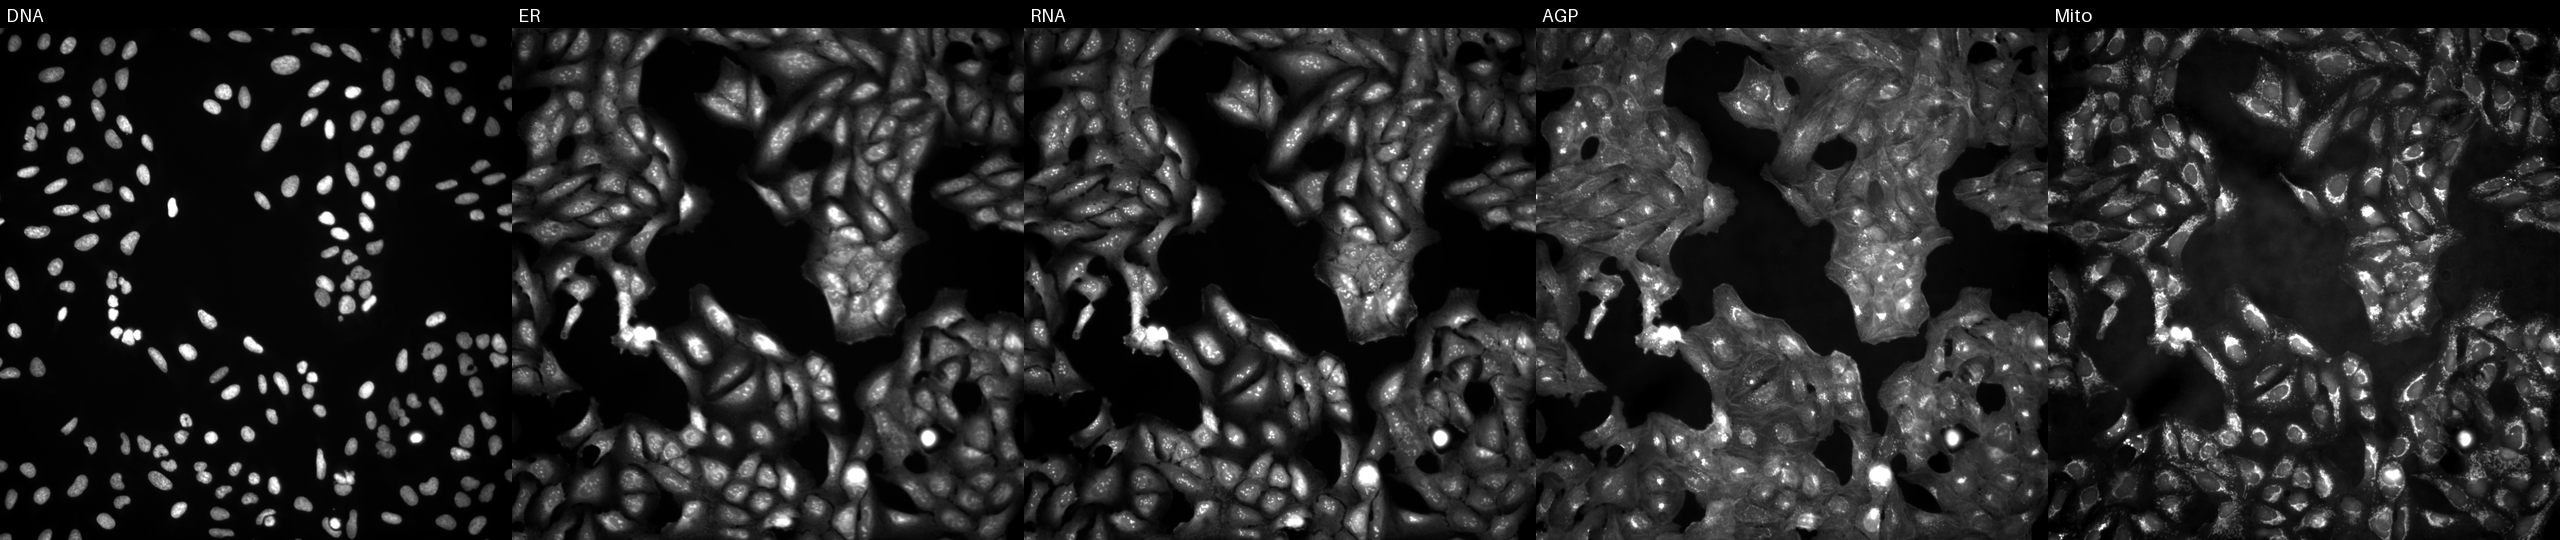
JUMP Cell Painting — ORF plate. U2OS cells in an empty control well (no perturbation). From left to right: DNA, ER, RNA, AGP, and Mito. Source 4, plate BR00123946, well I16.